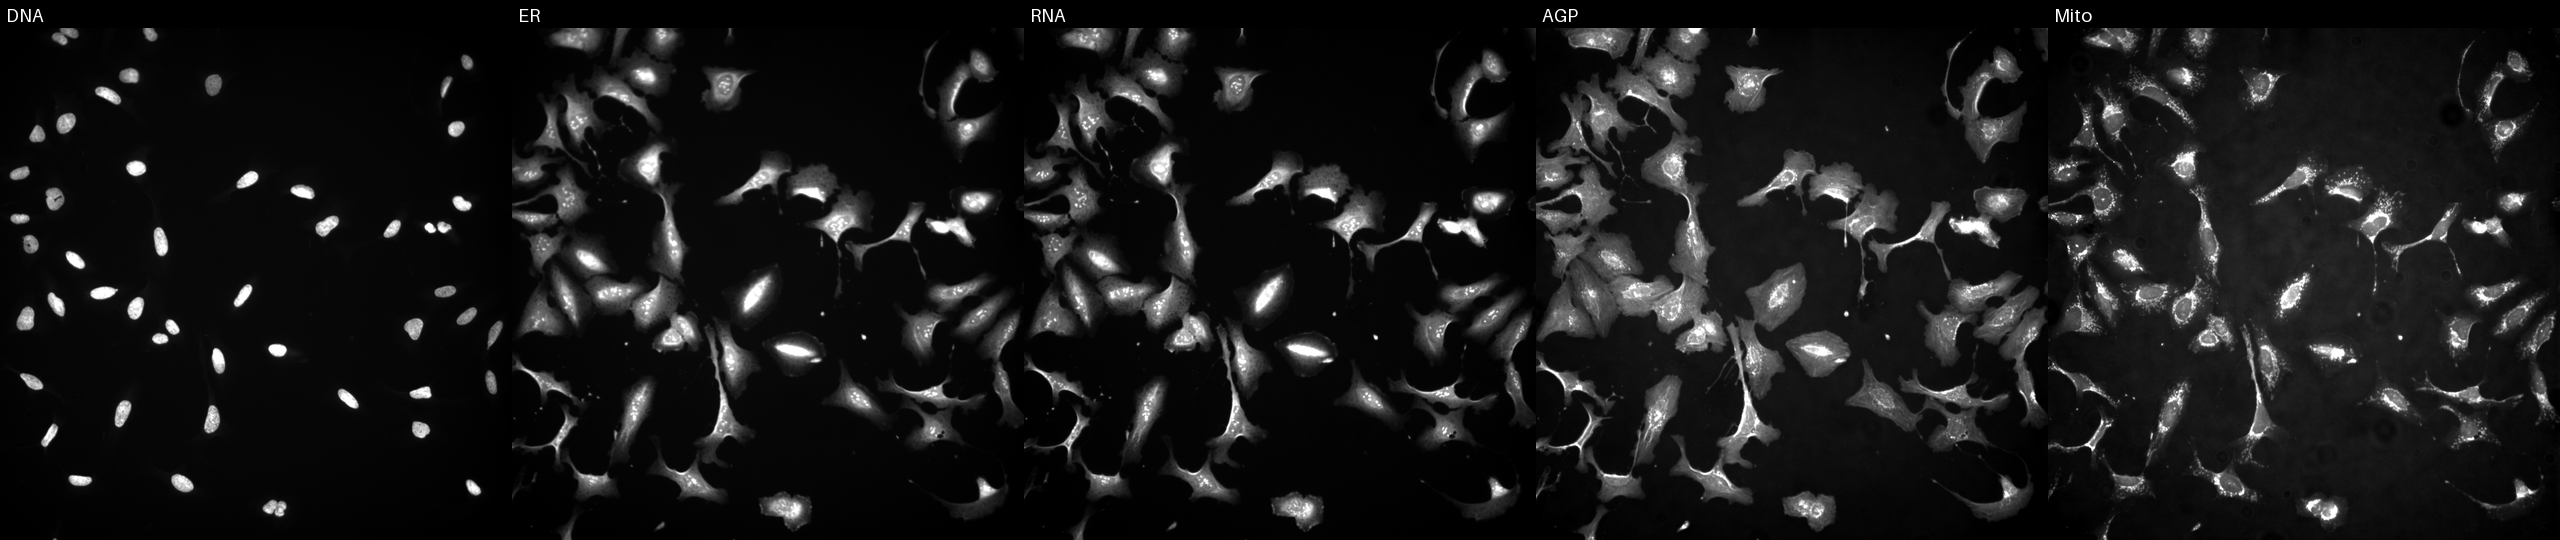
Channels (left→right): DNA (nuclei); ER (endoplasmic reticulum); RNA (nucleoli and cytoplasmic RNA); AGP (actin cytoskeleton, Golgi, and plasma membrane); Mito (mitochondria). U2OS osteosarcoma cells transduced with an ORF construct for ZBTB49. Cell Painting assay, JUMP-CP dataset. Source 4, plate BR00117035, well B05.